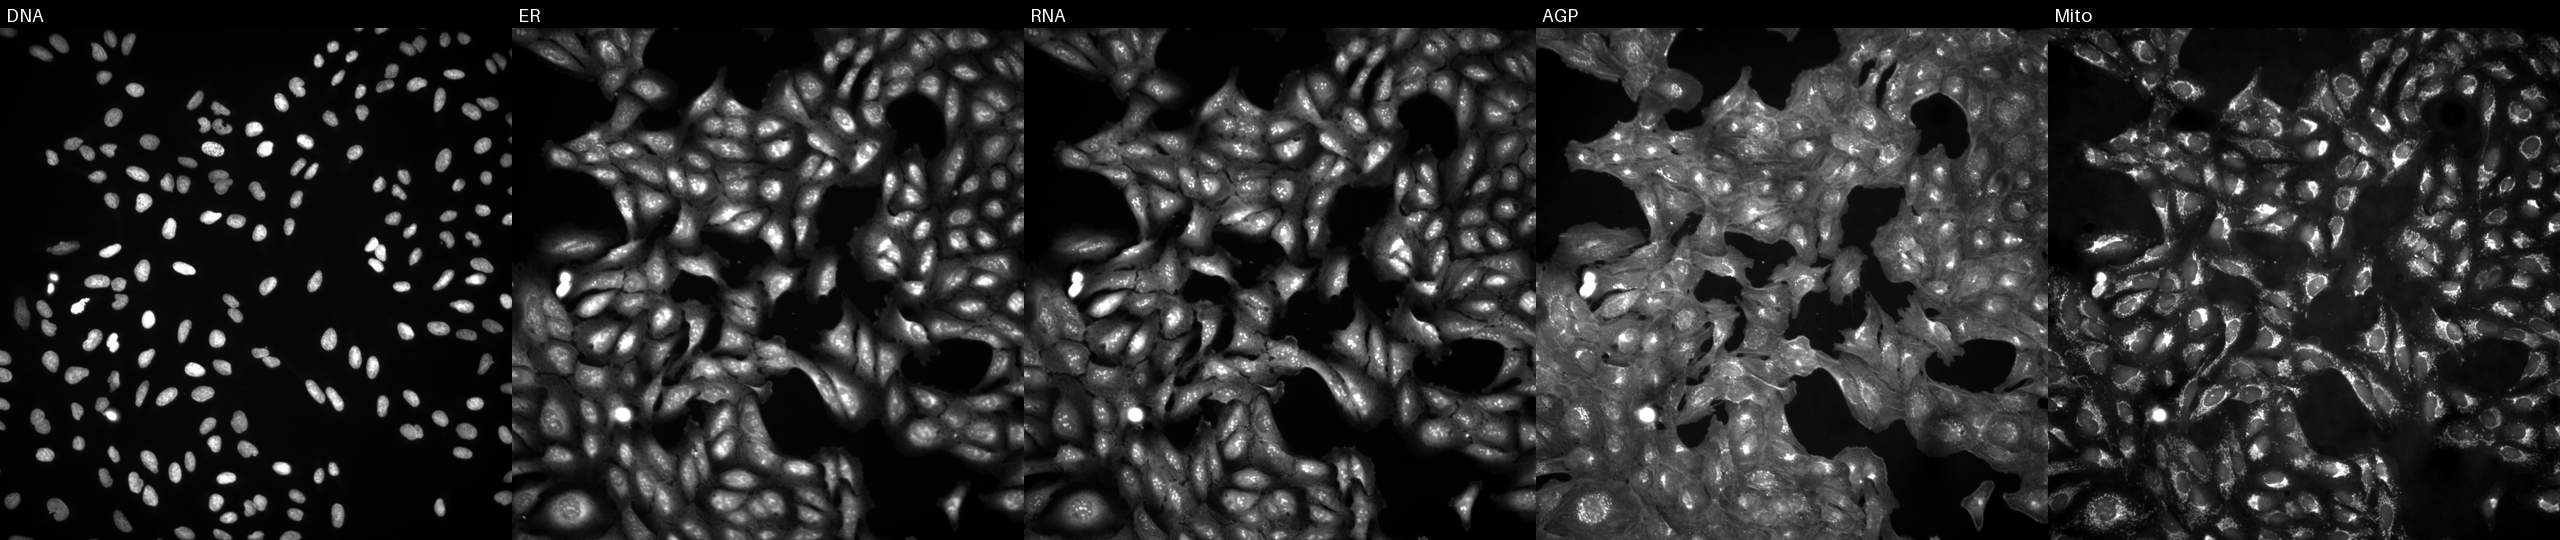
U2OS cells, Cell Painting assay, untreated (empty-well control). From left to right: DNA (nuclei); ER (endoplasmic reticulum); RNA (nucleoli and cytoplasmic RNA); AGP (actin cytoskeleton, Golgi, and plasma membrane); Mito (mitochondria). Each panel is percentile-stretched 16-bit fluorescence. Source 4, plate BR00123946, well O11.